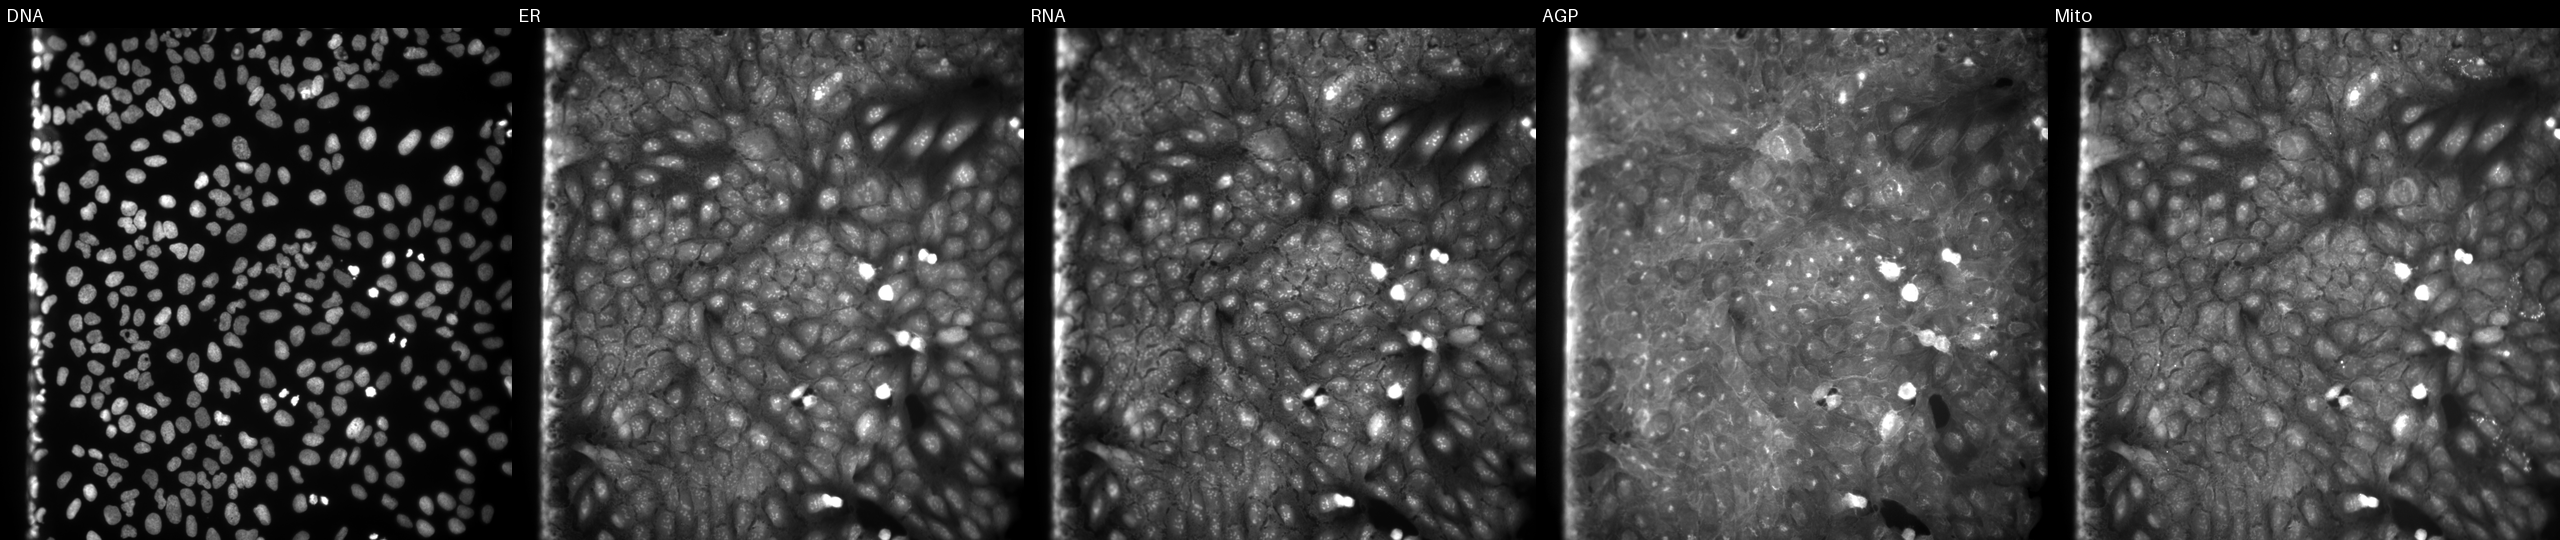
The five panels, left to right, show Hoechst 33342, concanavalin A, SYTO 14, phalloidin and WGA, MitoTracker. U2OS osteosarcoma cells perturbed with a small-molecule compound (InChIKey YTLBFPKIYGJKSK-UHFFFAOYSA-N) [SMILES: Cc1ccc(OC(=O)c2cc3ccccc3o2)cc1] (JUMP id JCP2022_110743). Cell Painting assay, JUMP-CP dataset.